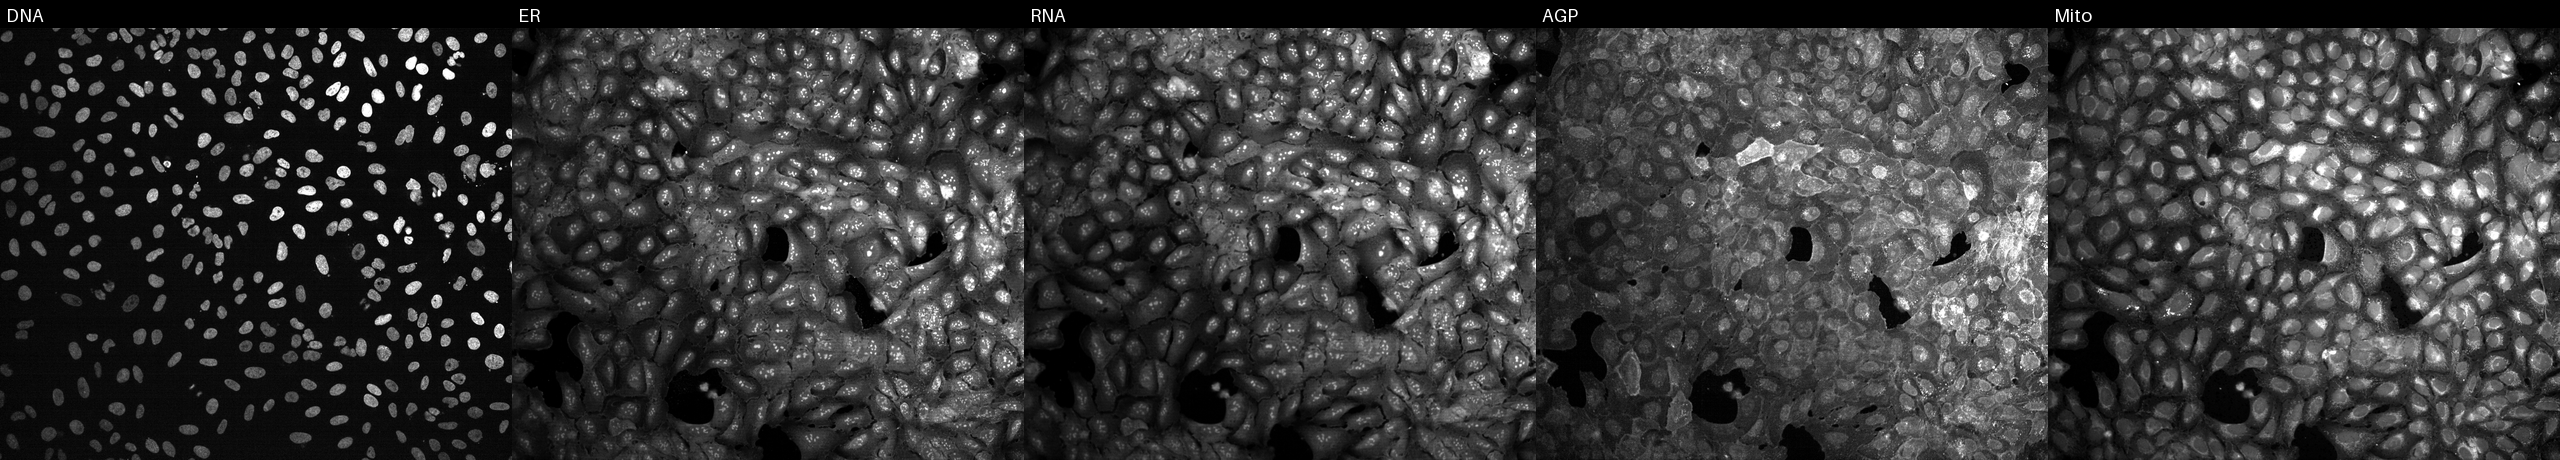
JUMP Cell Painting — CRISPR plate. U2OS cells CRISPR-edited to disrupt SPATA5L1. The five panels, left to right, show DNA (nuclei); ER (endoplasmic reticulum); RNA (nucleoli and cytoplasmic RNA); AGP (actin cytoskeleton, Golgi, and plasma membrane); Mito (mitochondria).